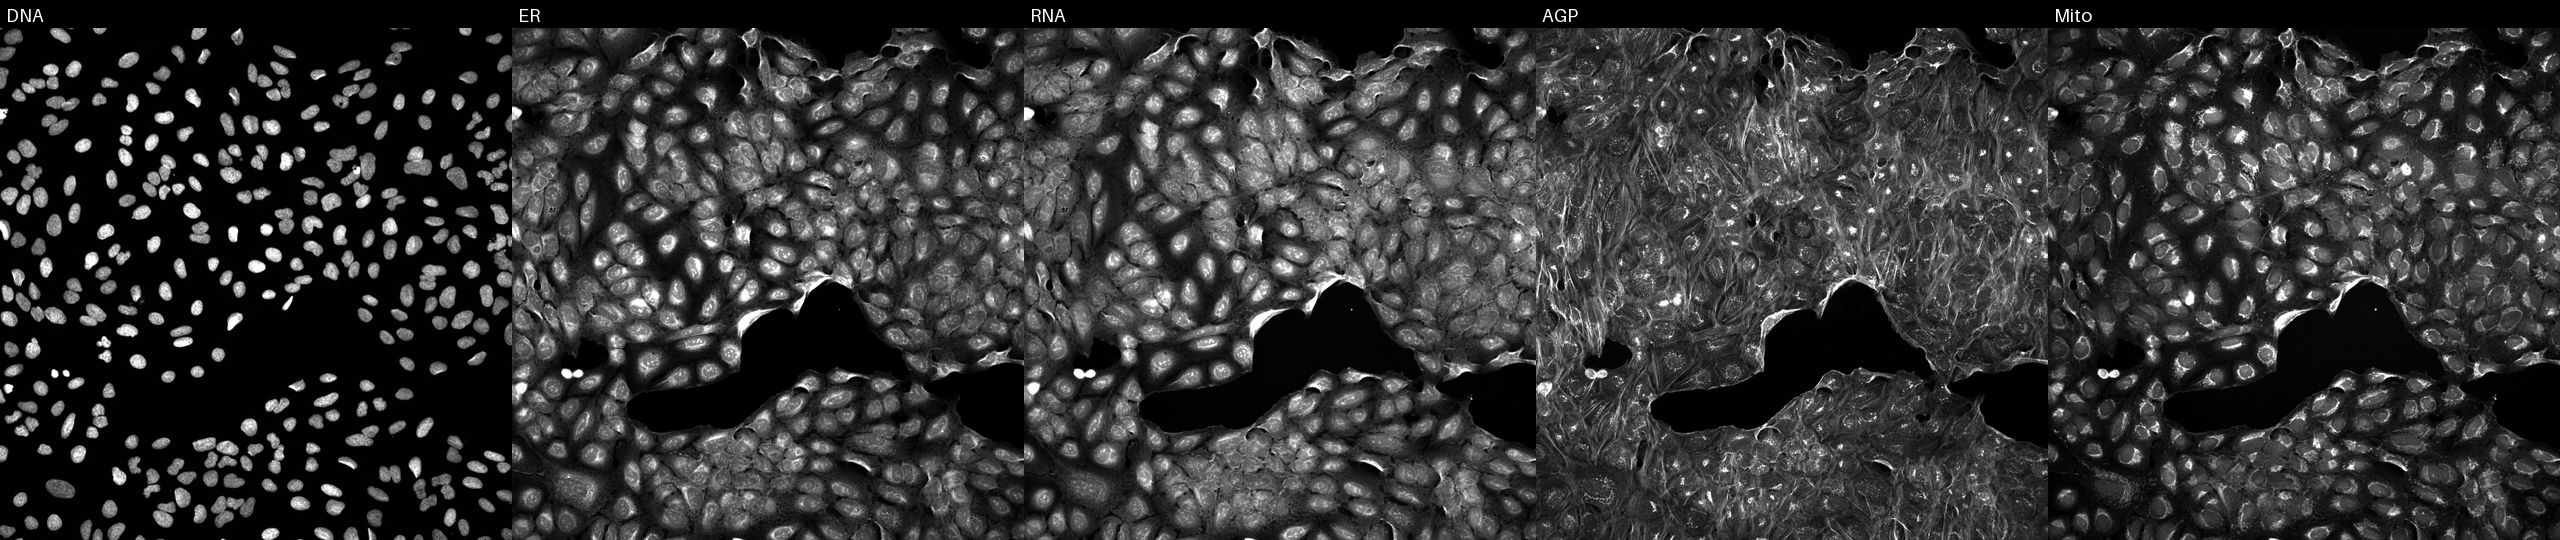
JUMP Cell Painting — TARGET2 plate. U2OS cells treated with a small-molecule compound (InChIKey YCYMCMYLORLIJX-UHFFFAOYSA-N). Panels show, left to right, Hoechst 33342, concanavalin A, SYTO 14, phalloidin and WGA, MitoTracker.